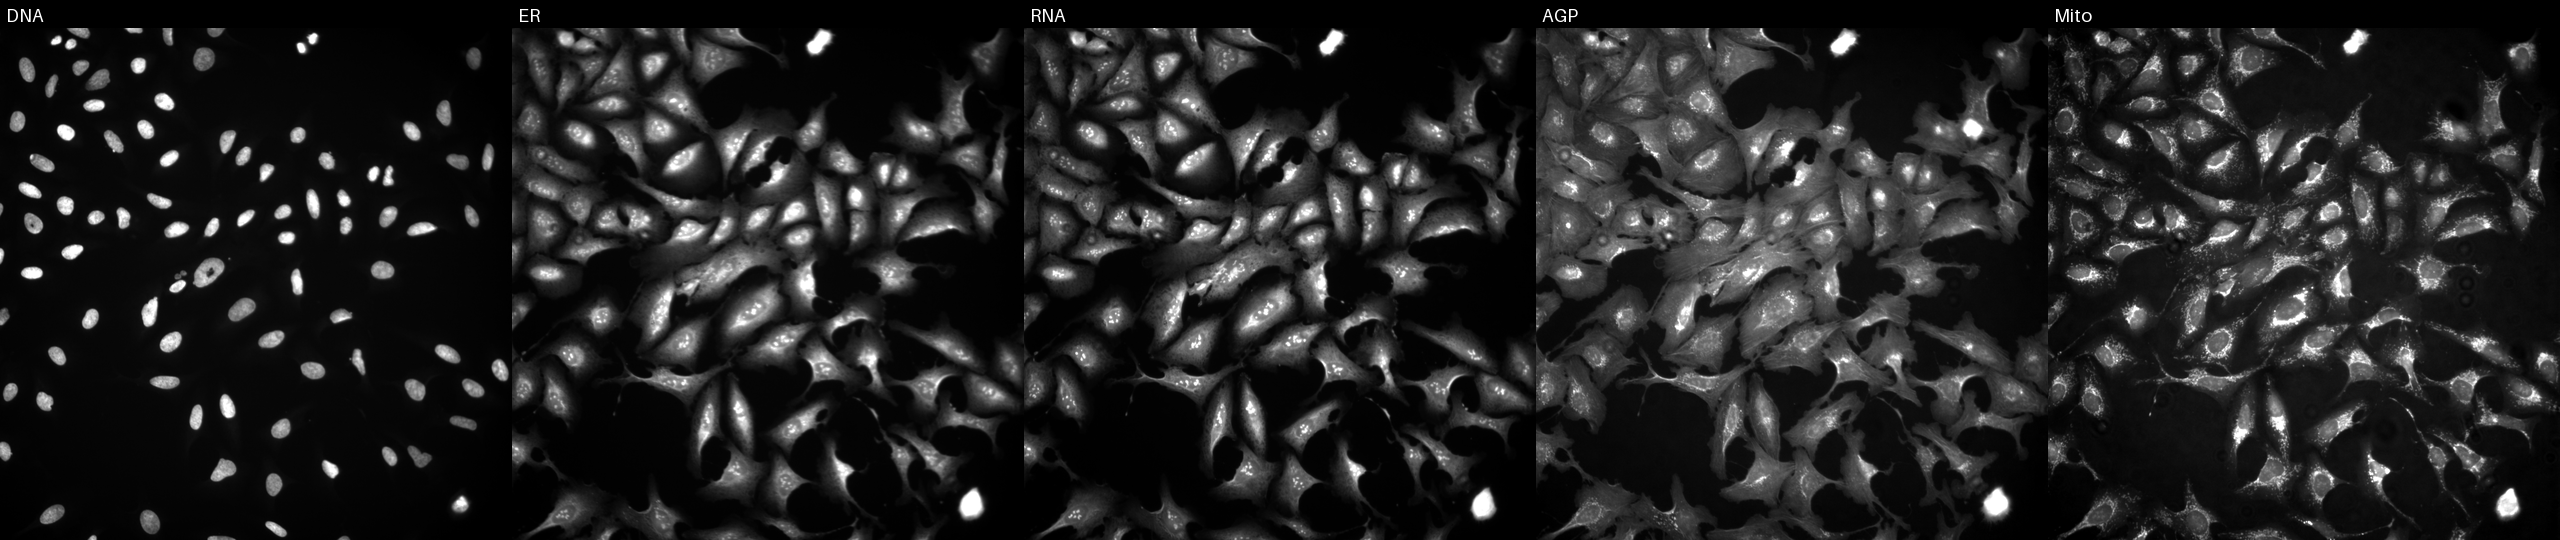
Five-channel Cell Painting image of U2OS cells with FEN1 overexpressed (ORF). From left to right: DNA, ER, RNA, AGP, and Mito. Source 4, plate BR00124787, well G15.